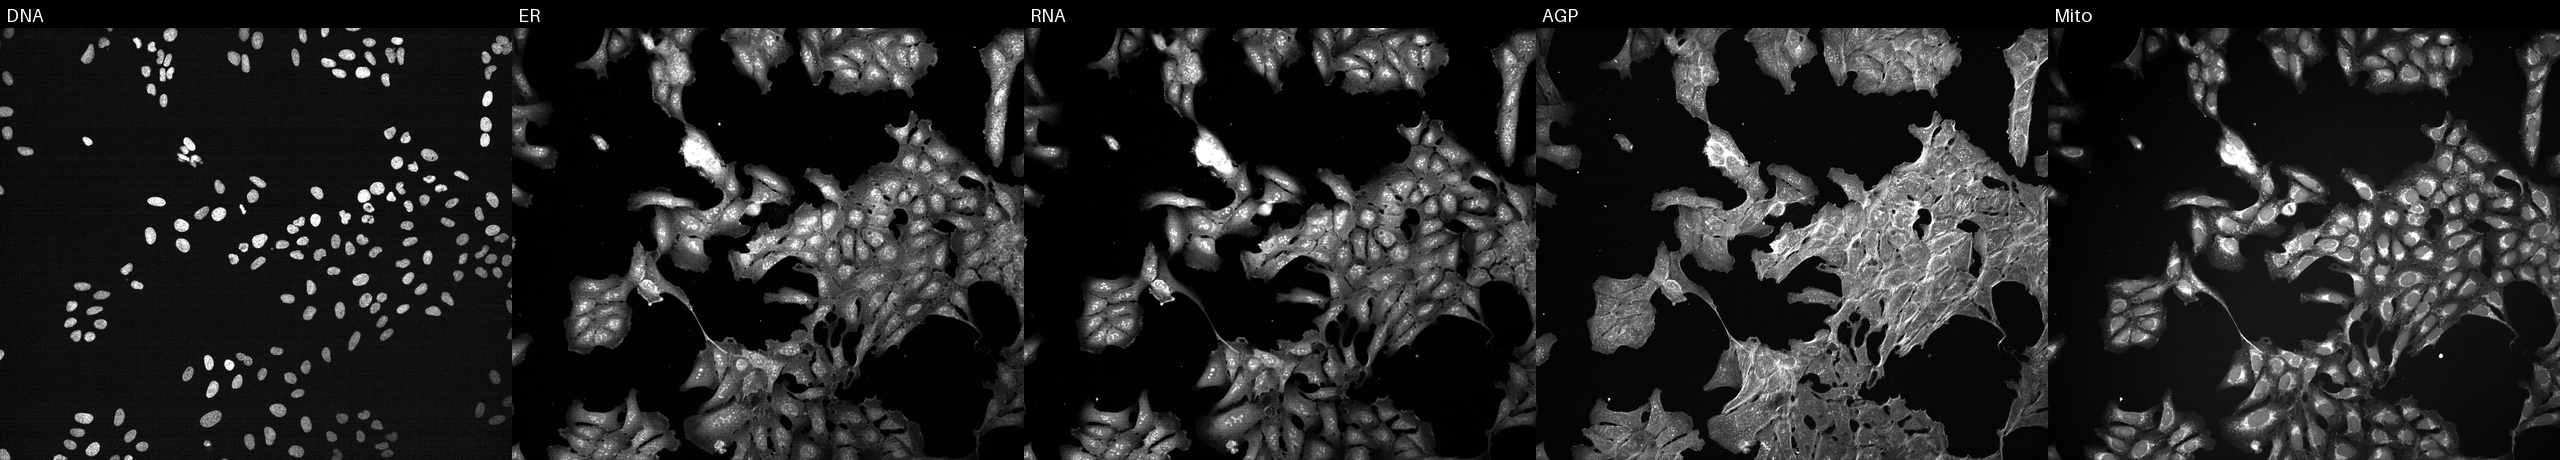
Five-channel Cell Painting image of U2OS cells exposed to DMSO alone as a negative control. The five panels, left to right, show DNA (nuclei); ER (endoplasmic reticulum); RNA (nucleoli and cytoplasmic RNA); AGP (actin cytoskeleton, Golgi, and plasma membrane); Mito (mitochondria).